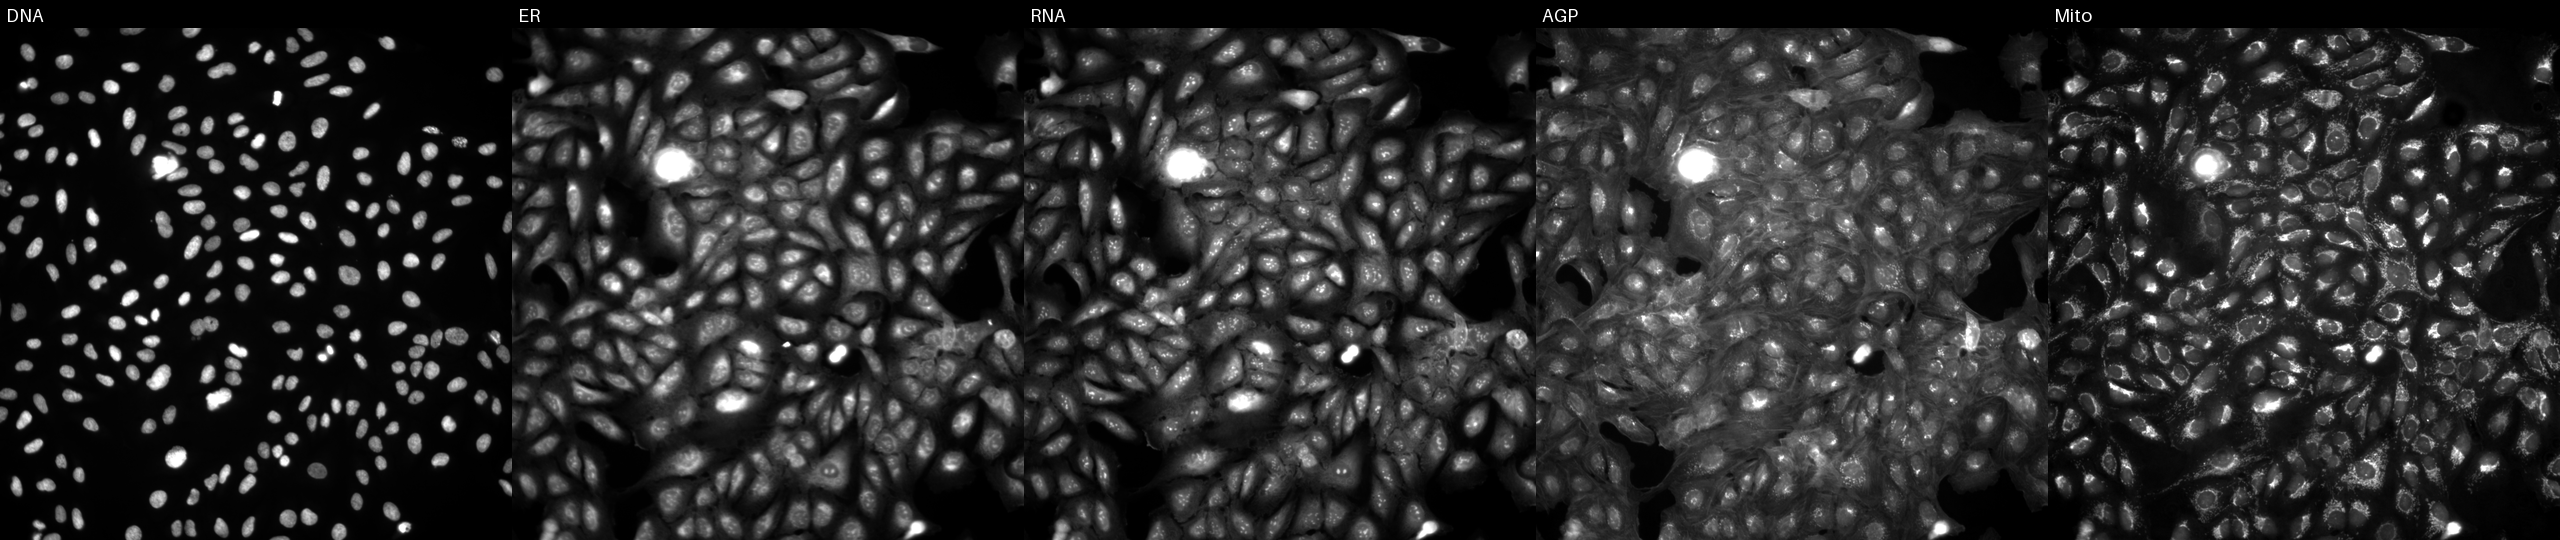
High-content fluorescence microscopy (Cell Painting). Cell line: U2OS. Perturbation: in an empty control well (no perturbation) (JUMP id JCP2022_999999). Channels (left→right): DNA, ER, RNA, AGP, and Mito. Source 4, plate BR00124793, well P06.